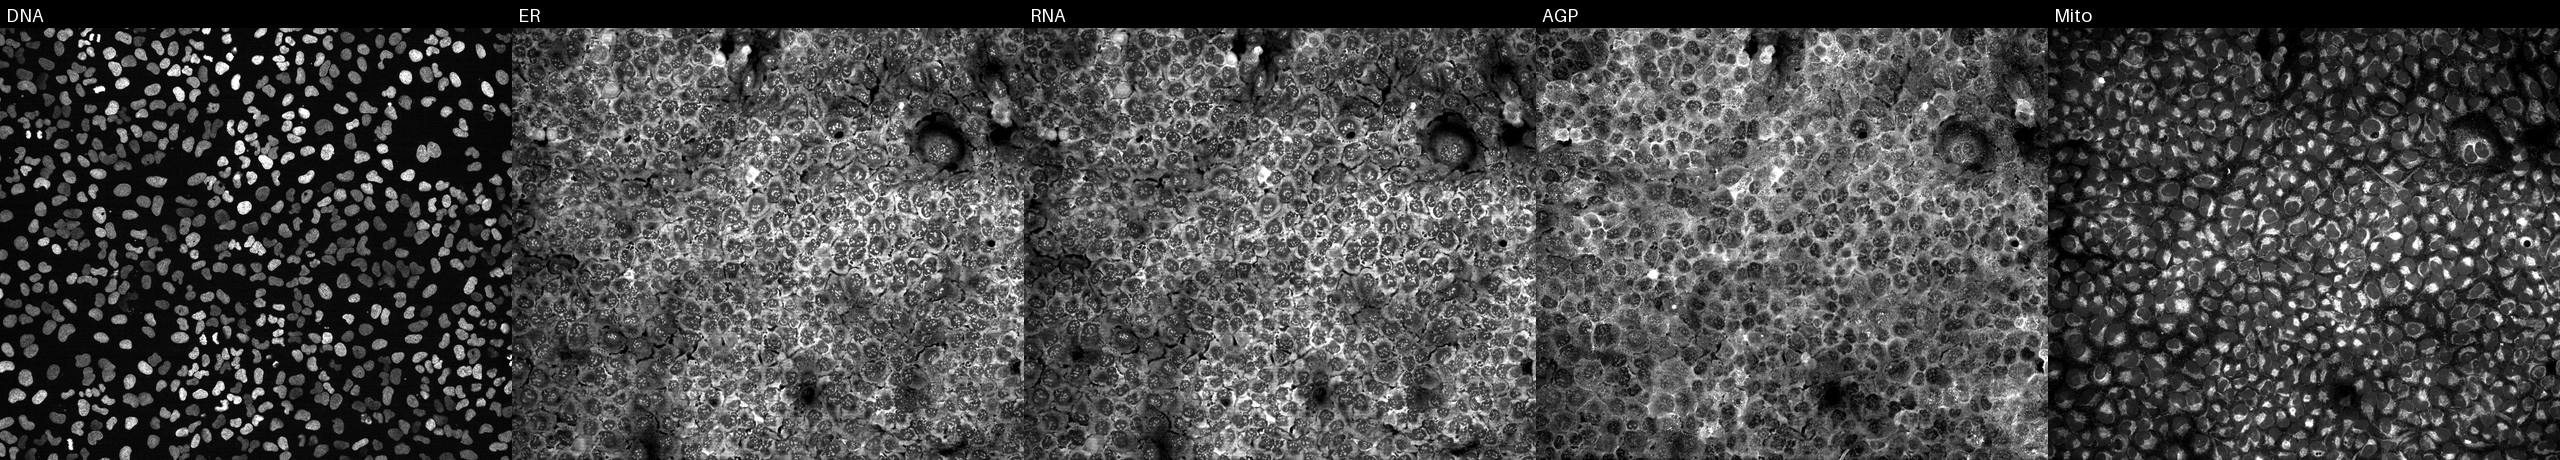
High-content fluorescence microscopy (Cell Painting). Cell line: U2OS. Perturbation: following CRISPR knockout of SLC27A2 (JUMP id JCP2022_806473). The five panels, left to right, show DNA (nuclei); ER (endoplasmic reticulum); RNA (nucleoli and cytoplasmic RNA); AGP (actin cytoskeleton, Golgi, and plasma membrane); Mito (mitochondria).